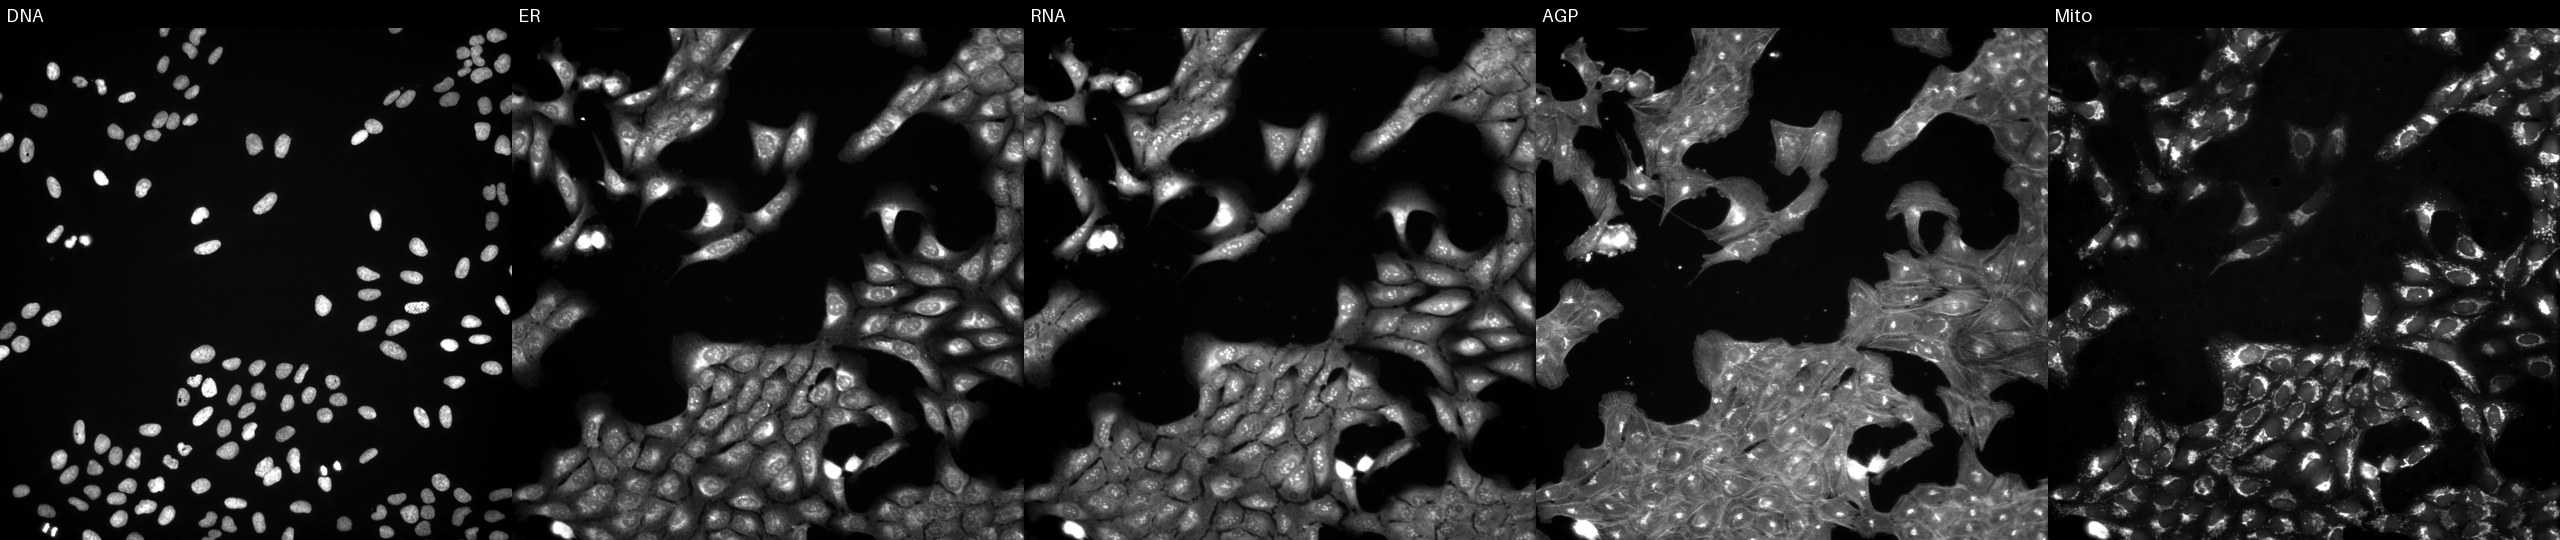
JUMP Cell Painting — COMPOUND plate. U2OS cells exposed to DMSO alone as a negative control. Panels show, left to right, DNA, ER, RNA, AGP, and Mito.